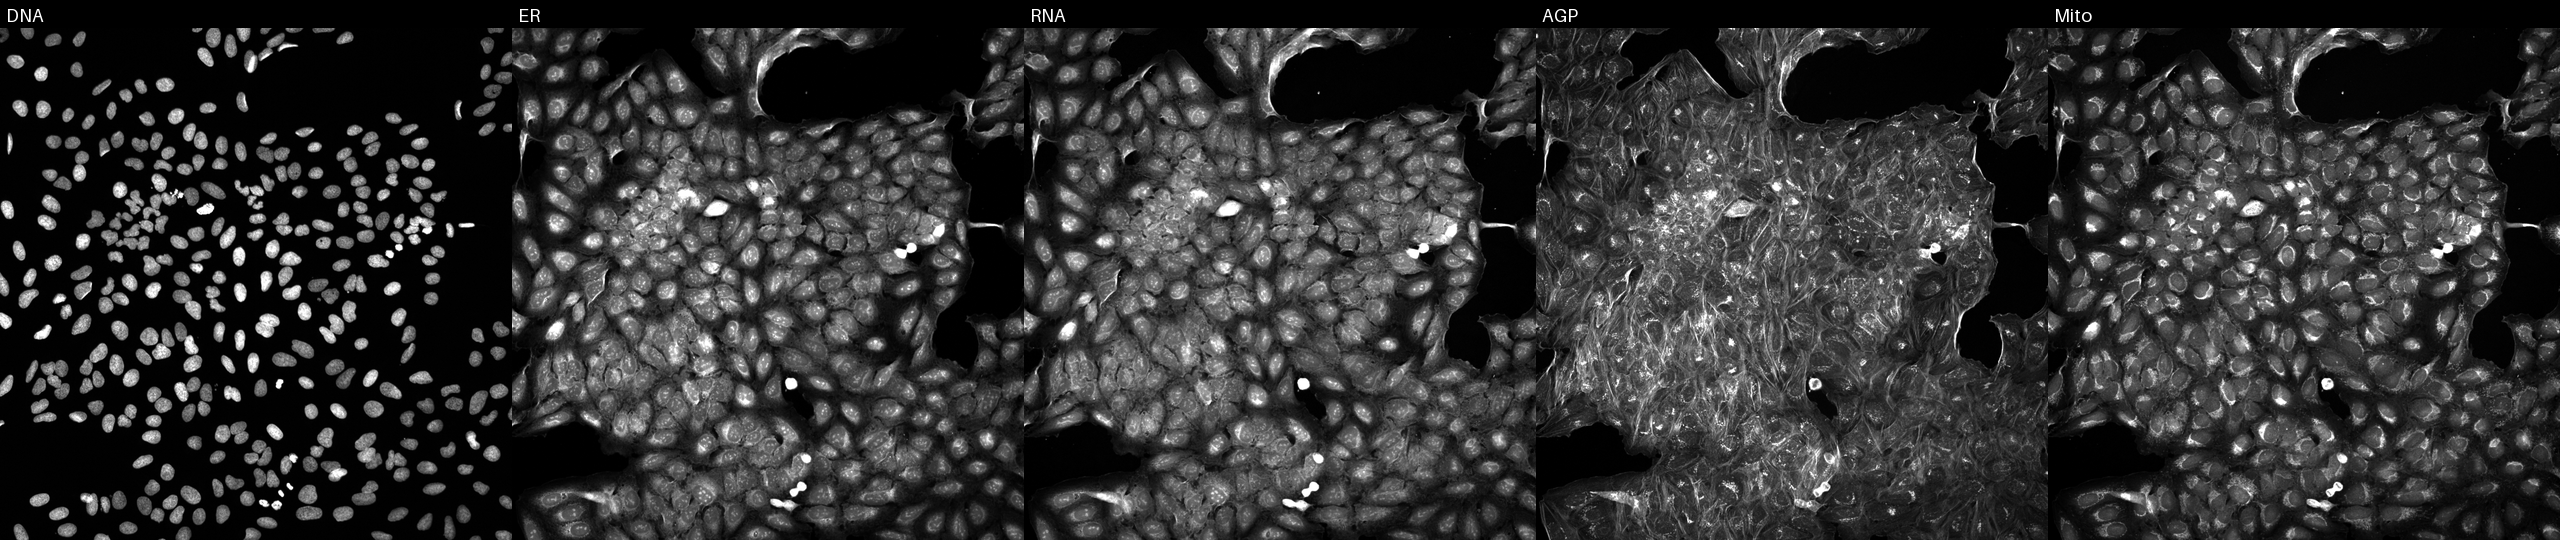
High-content fluorescence microscopy (Cell Painting). Cell line: U2OS. Perturbation: exposed to a small-molecule compound (InChIKey RELPAOHEJGYPRZ-UHFFFAOYSA-N). Channels (left→right): DNA (nuclei); ER (endoplasmic reticulum); RNA (nucleoli and cytoplasmic RNA); AGP (actin cytoskeleton, Golgi, and plasma membrane); Mito (mitochondria).